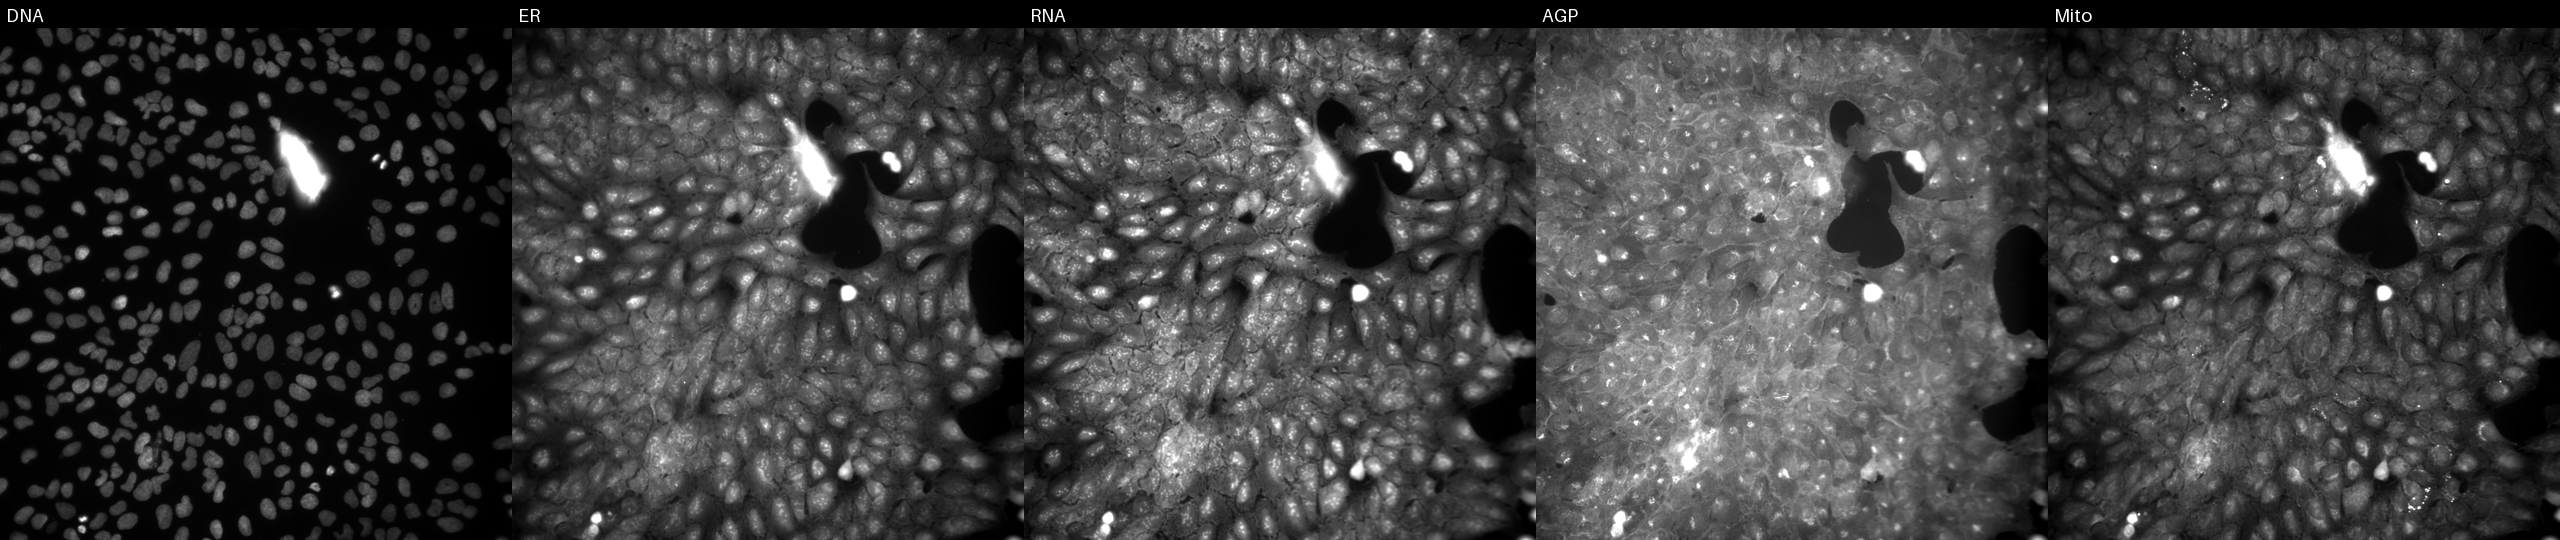
U2OS cells, Cell Painting assay, treated with a small-molecule compound (InChIKey HVBLJIUEBIYWIA-UHFFFAOYSA-N) [SMILES: O=[N+]([O-])c1ccccc1S(=O)(=O)NCc1cccnc1] (JUMP id JCP2022_032794). The five panels, left to right, show DNA (nuclei); ER (endoplasmic reticulum); RNA (nucleoli and cytoplasmic RNA); AGP (actin cytoskeleton, Golgi, and plasma membrane); Mito (mitochondria). Each panel is percentile-stretched 16-bit fluorescence. Source 9, plate GR00003381, well K43.